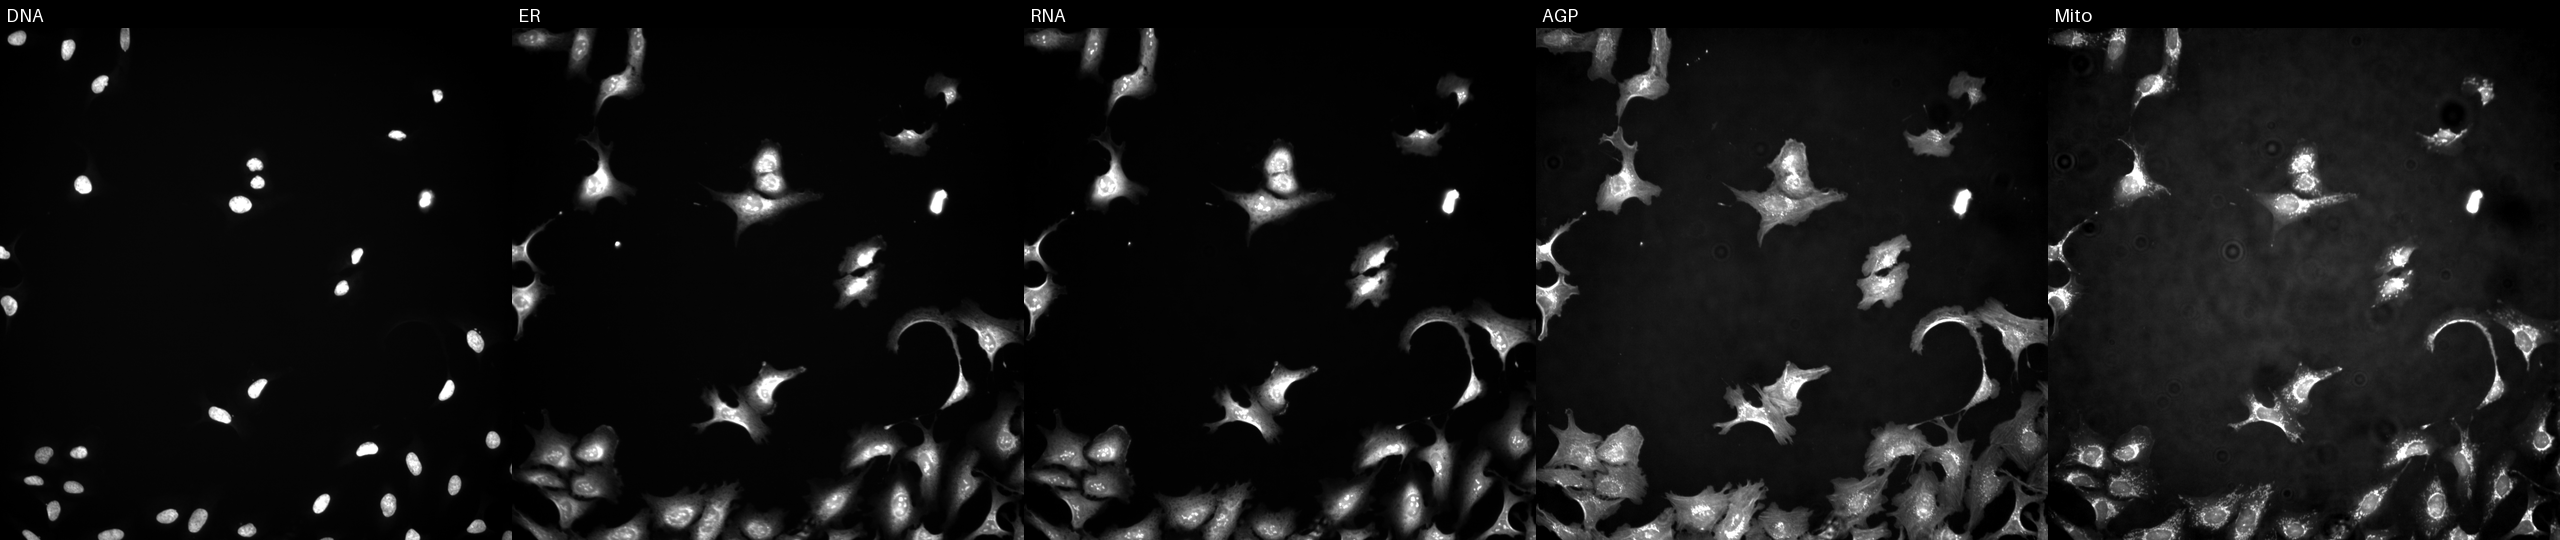
U2OS cells, Cell Painting assay, overexpressing MAP3K13 via ORF transduction (JUMP id JCP2022_910579). From left to right: Hoechst 33342, concanavalin A, SYTO 14, phalloidin and WGA, MitoTracker. Each panel is percentile-stretched 16-bit fluorescence.